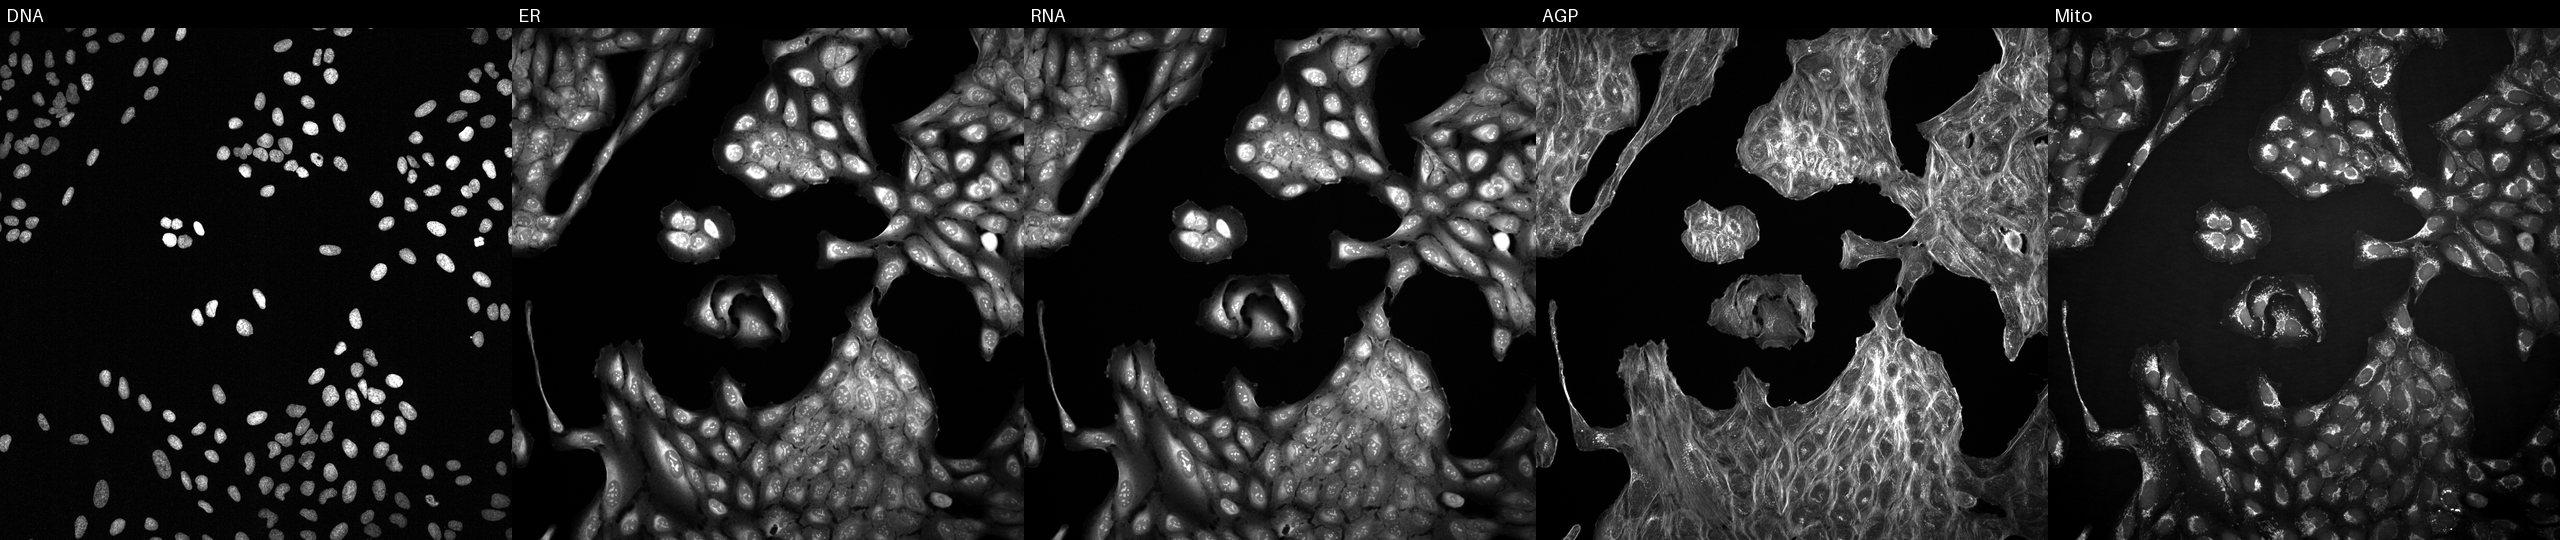
This image strip shows the five Cell Painting channels for a single field of U2OS cells with an unidentified perturbation (not annotated in JUMP metadata). Channels (left→right): DNA (nuclei); ER (endoplasmic reticulum); RNA (nucleoli and cytoplasmic RNA); AGP (actin cytoskeleton, Golgi, and plasma membrane); Mito (mitochondria). Source 2, plate 1053601763, well J17.